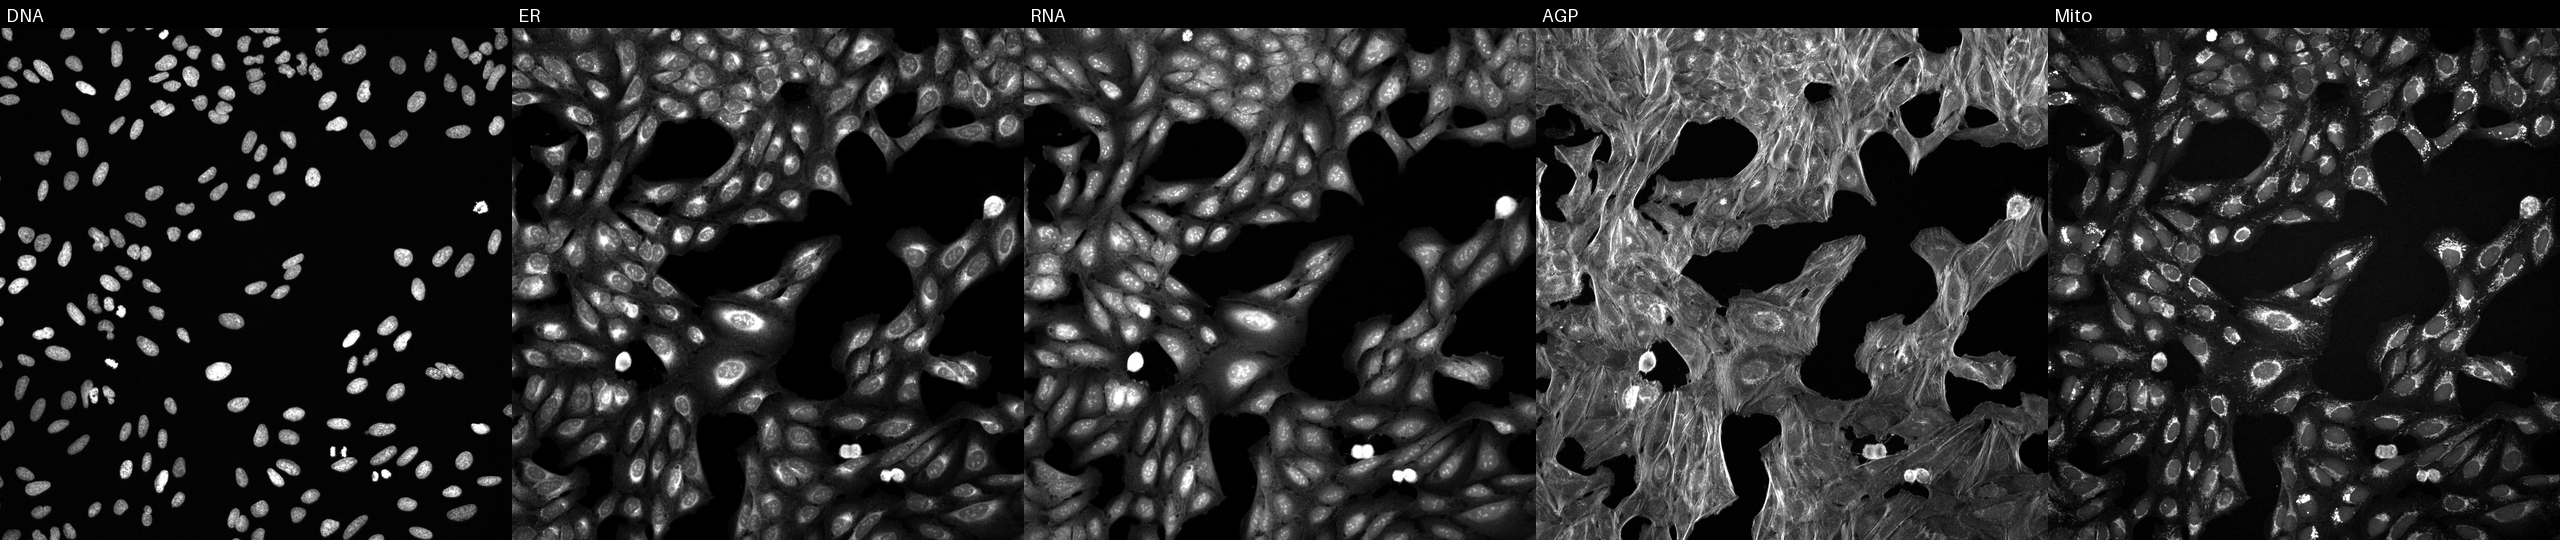
This image strip shows the five Cell Painting channels for a single field of U2OS cells treated with a small-molecule compound (JUMP id JCP2022_081144). From left to right: DNA (nuclei); ER (endoplasmic reticulum); RNA (nucleoli and cytoplasmic RNA); AGP (actin cytoskeleton, Golgi, and plasma membrane); Mito (mitochondria).